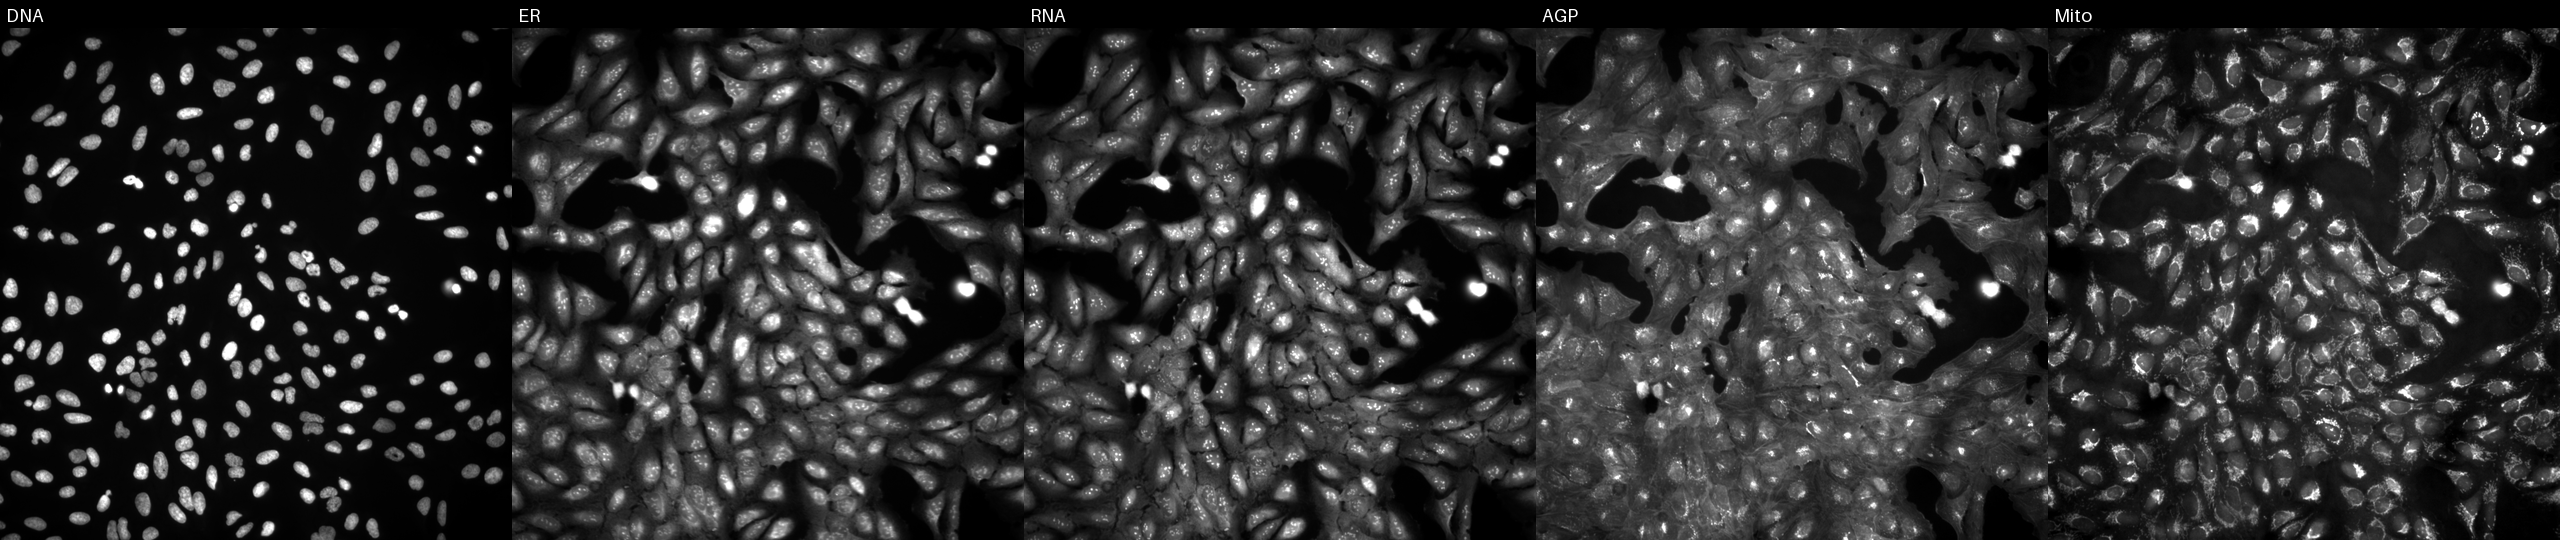
The five panels, left to right, show Hoechst 33342, concanavalin A, SYTO 14, phalloidin and WGA, MitoTracker. U2OS osteosarcoma cells untreated (empty-well control) (JUMP id JCP2022_999999). Cell Painting assay, JUMP-CP dataset. Source 4, plate BR00123946, well H12.